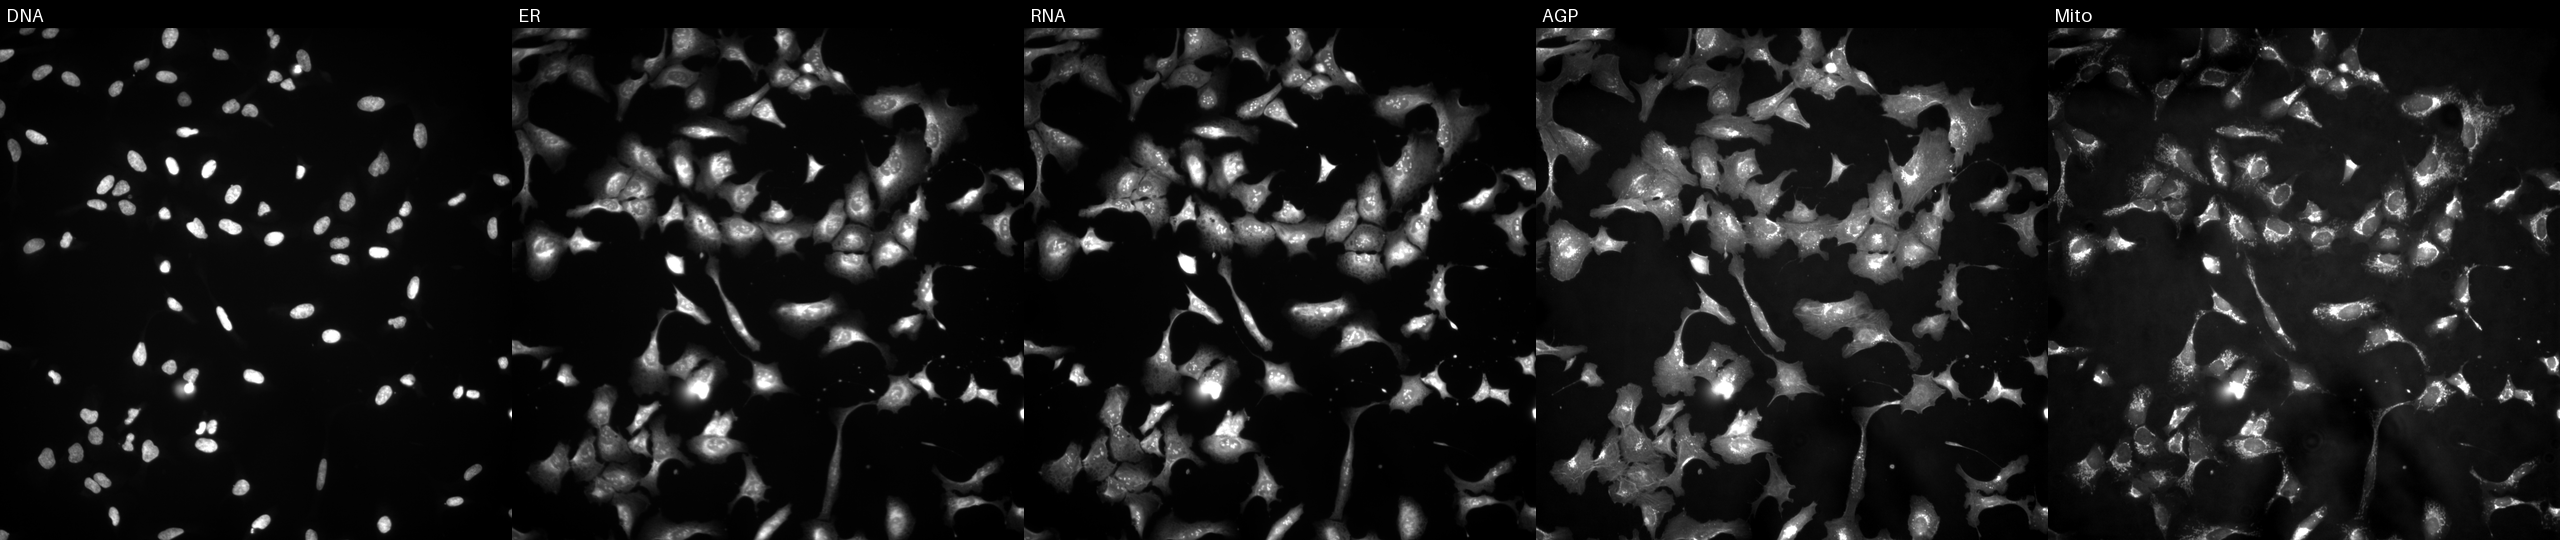
Channels (left→right): Hoechst 33342, concanavalin A, SYTO 14, phalloidin and WGA, MitoTracker. U2OS osteosarcoma cells with SACM1L overexpressed (ORF) (JUMP id JCP2022_907303). Cell Painting assay, JUMP-CP dataset.